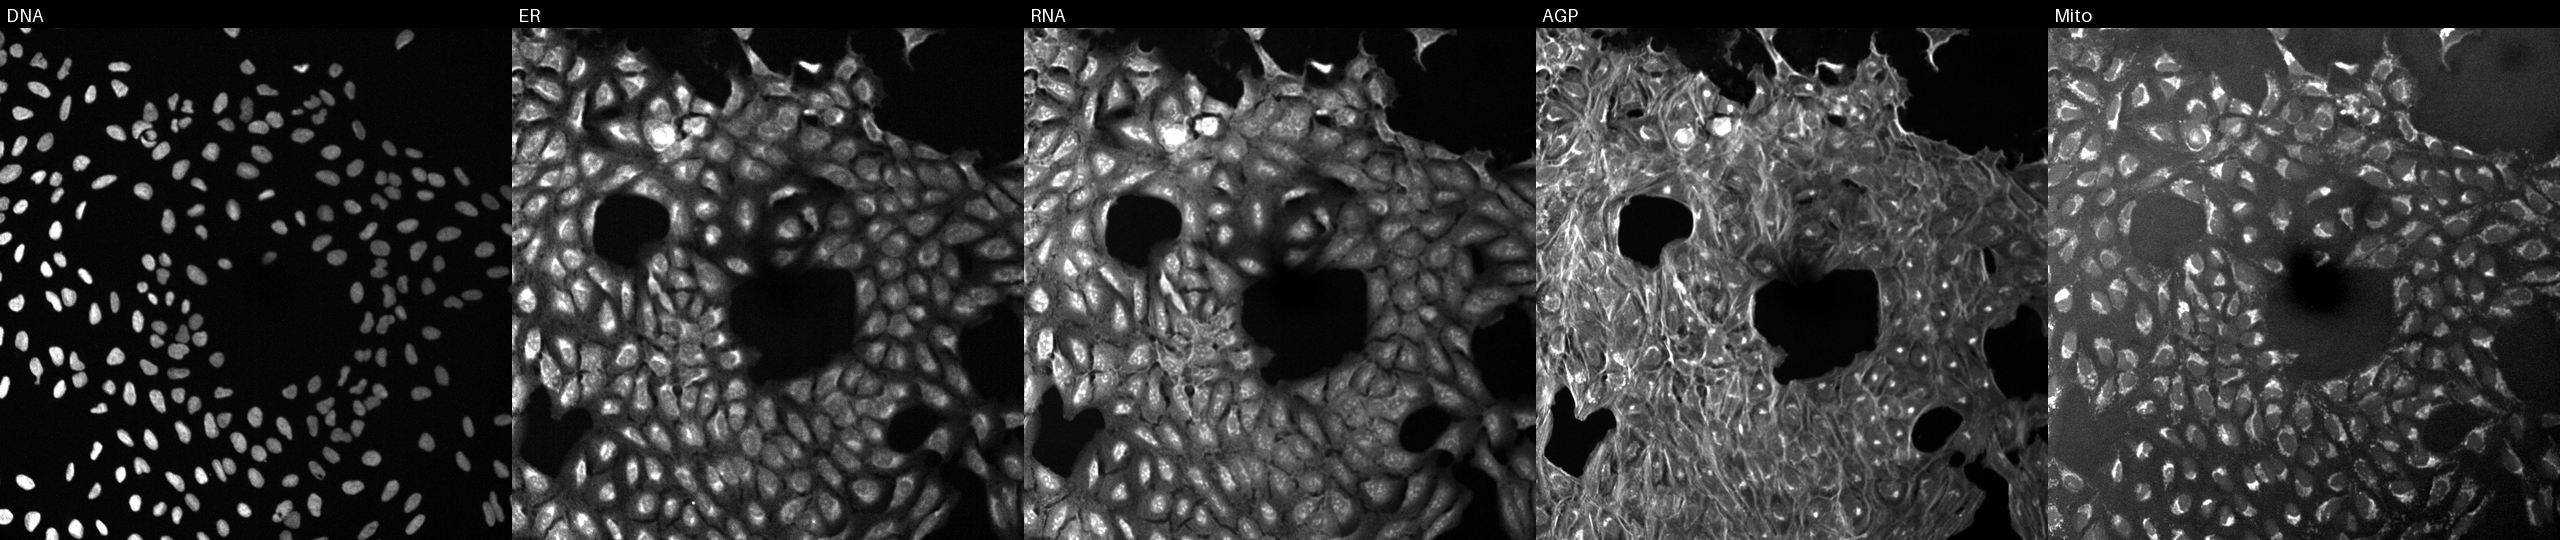
Five-channel Cell Painting image of U2OS cells in an empty control well (no perturbation). The five panels, left to right, show DNA, ER, RNA, AGP, and Mito.